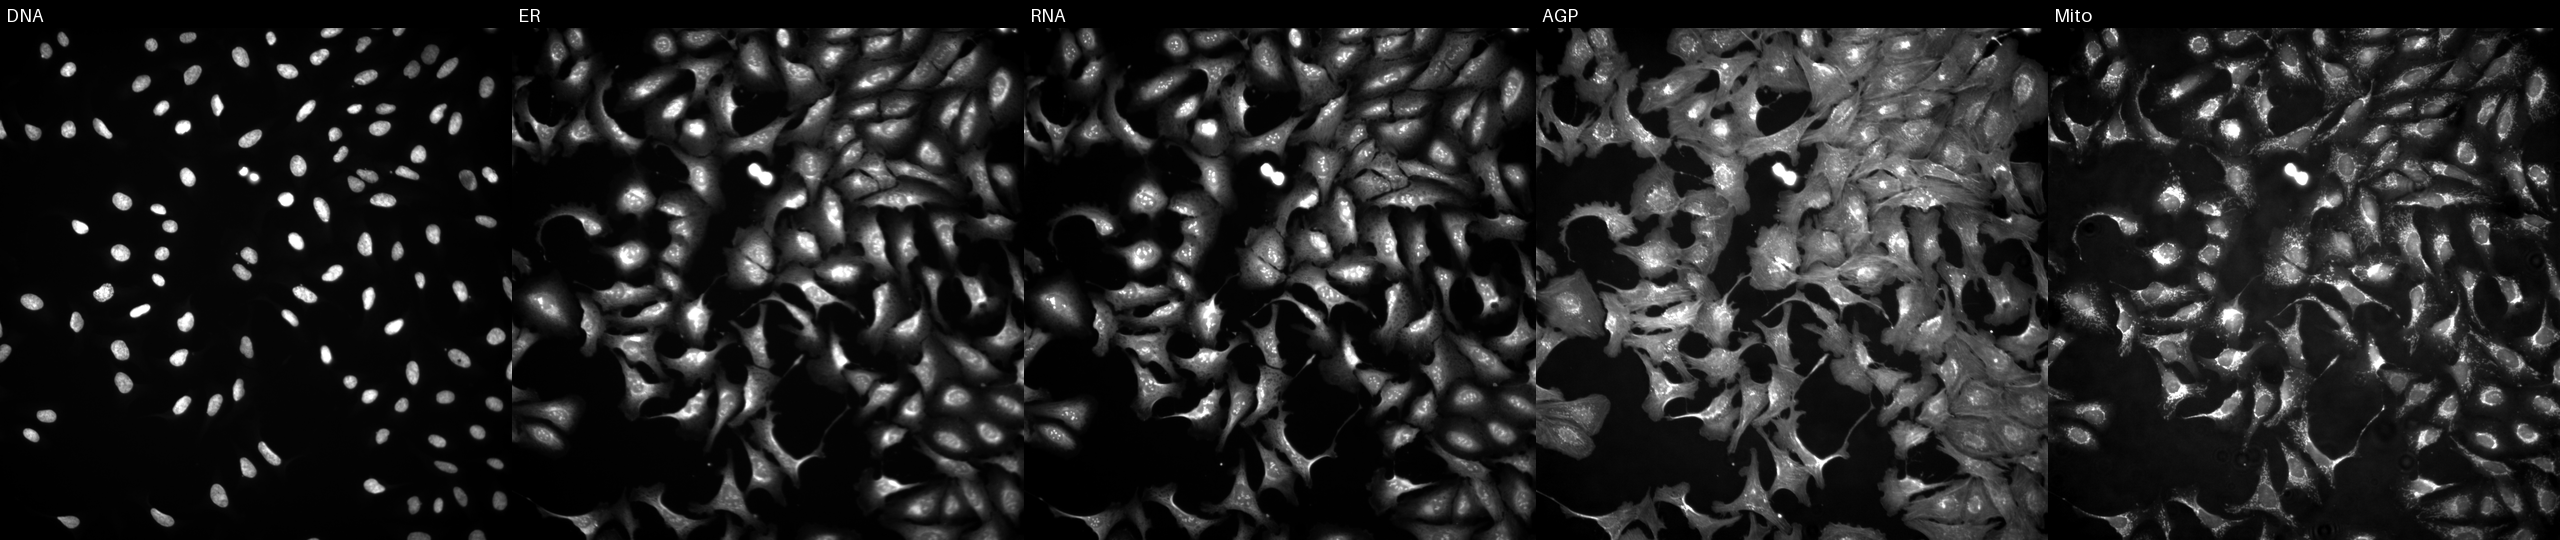
High-content fluorescence microscopy (Cell Painting). Cell line: U2OS. Perturbation: overexpressing CCL4 via ORF transduction. Panels show, left to right, DNA (nuclei); ER (endoplasmic reticulum); RNA (nucleoli and cytoplasmic RNA); AGP (actin cytoskeleton, Golgi, and plasma membrane); Mito (mitochondria). Source 4, plate BR00123945, well N16.